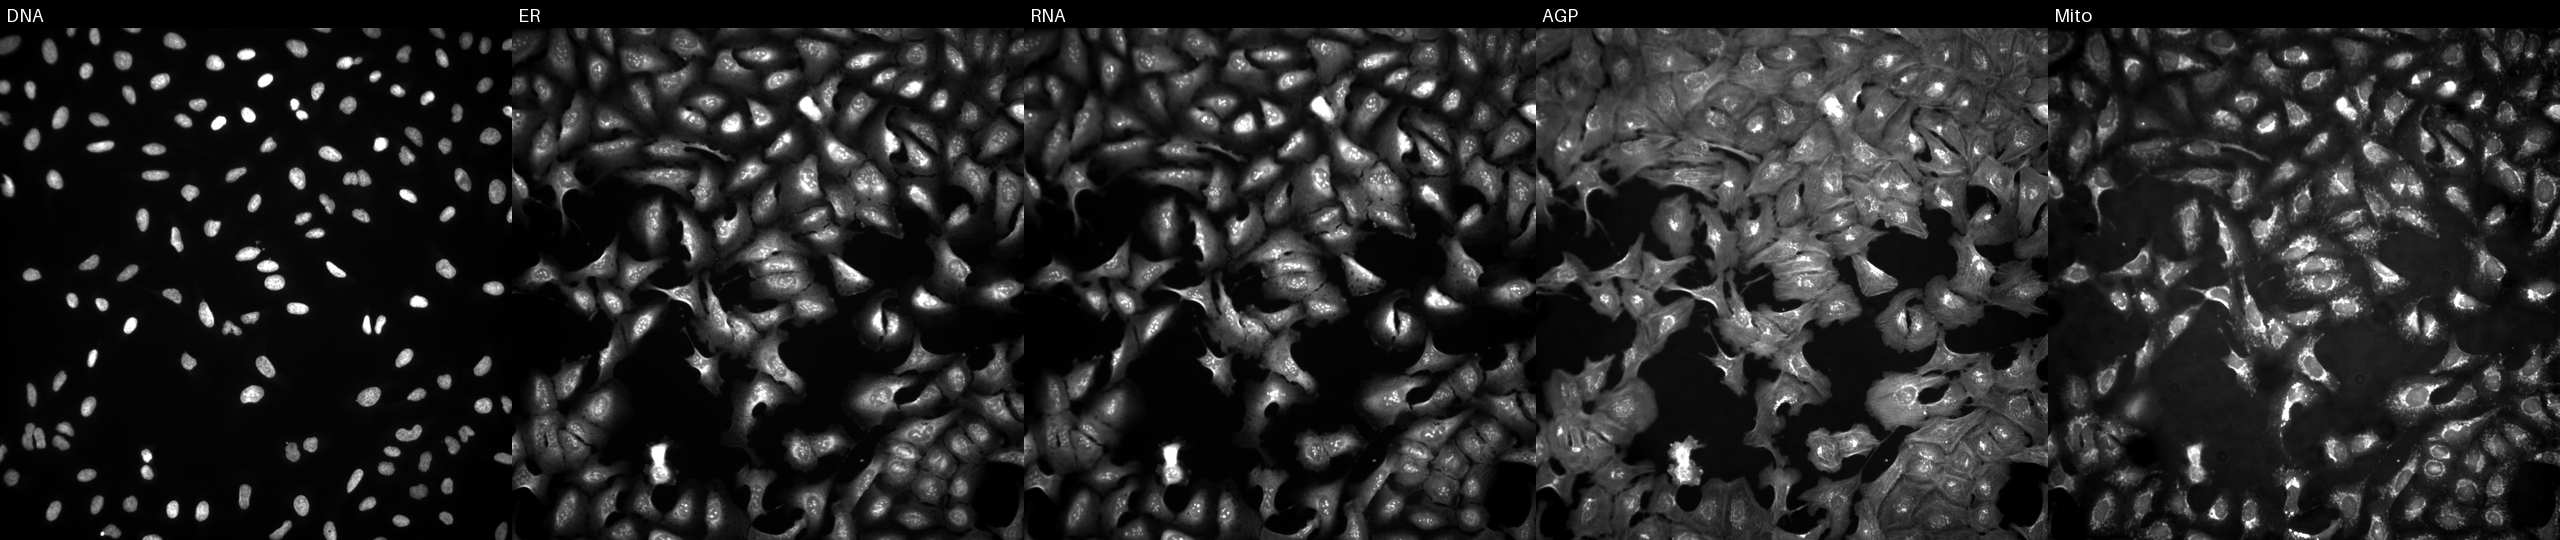
Channels (left→right): DNA (nuclei); ER (endoplasmic reticulum); RNA (nucleoli and cytoplasmic RNA); AGP (actin cytoskeleton, Golgi, and plasma membrane); Mito (mitochondria). U2OS osteosarcoma cells with C6 overexpressed (ORF). Cell Painting assay, JUMP-CP dataset. Source 4, plate BR00124784, well A22.